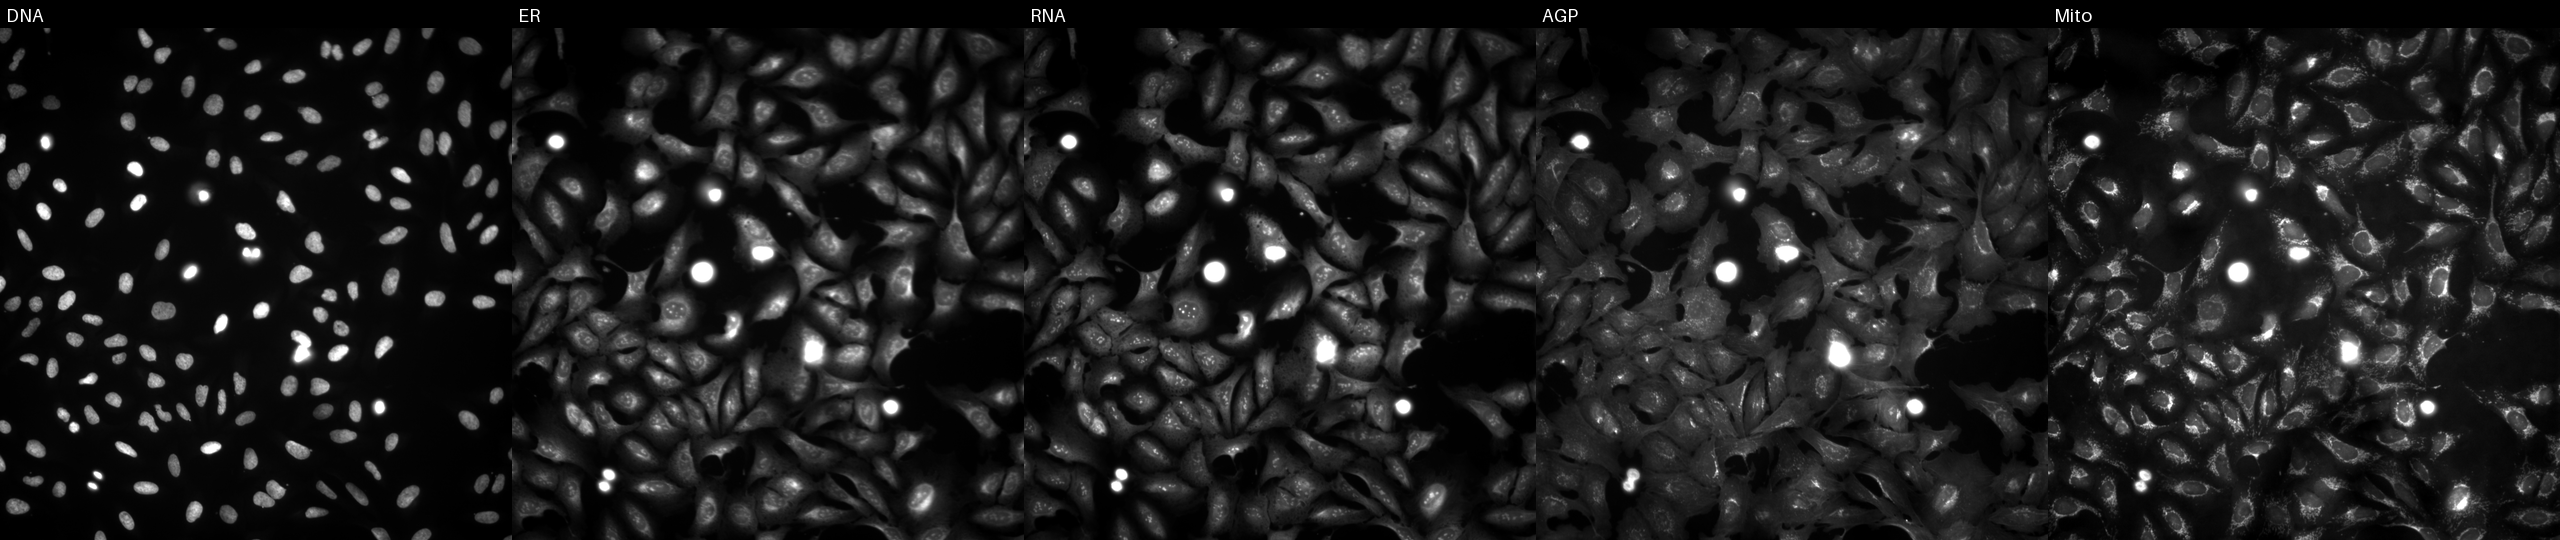
U2OS cells, Cell Painting assay, with ASNS overexpressed (ORF) (JUMP id JCP2022_905477). The five panels, left to right, show DNA (nuclei); ER (endoplasmic reticulum); RNA (nucleoli and cytoplasmic RNA); AGP (actin cytoskeleton, Golgi, and plasma membrane); Mito (mitochondria). Each panel is percentile-stretched 16-bit fluorescence.